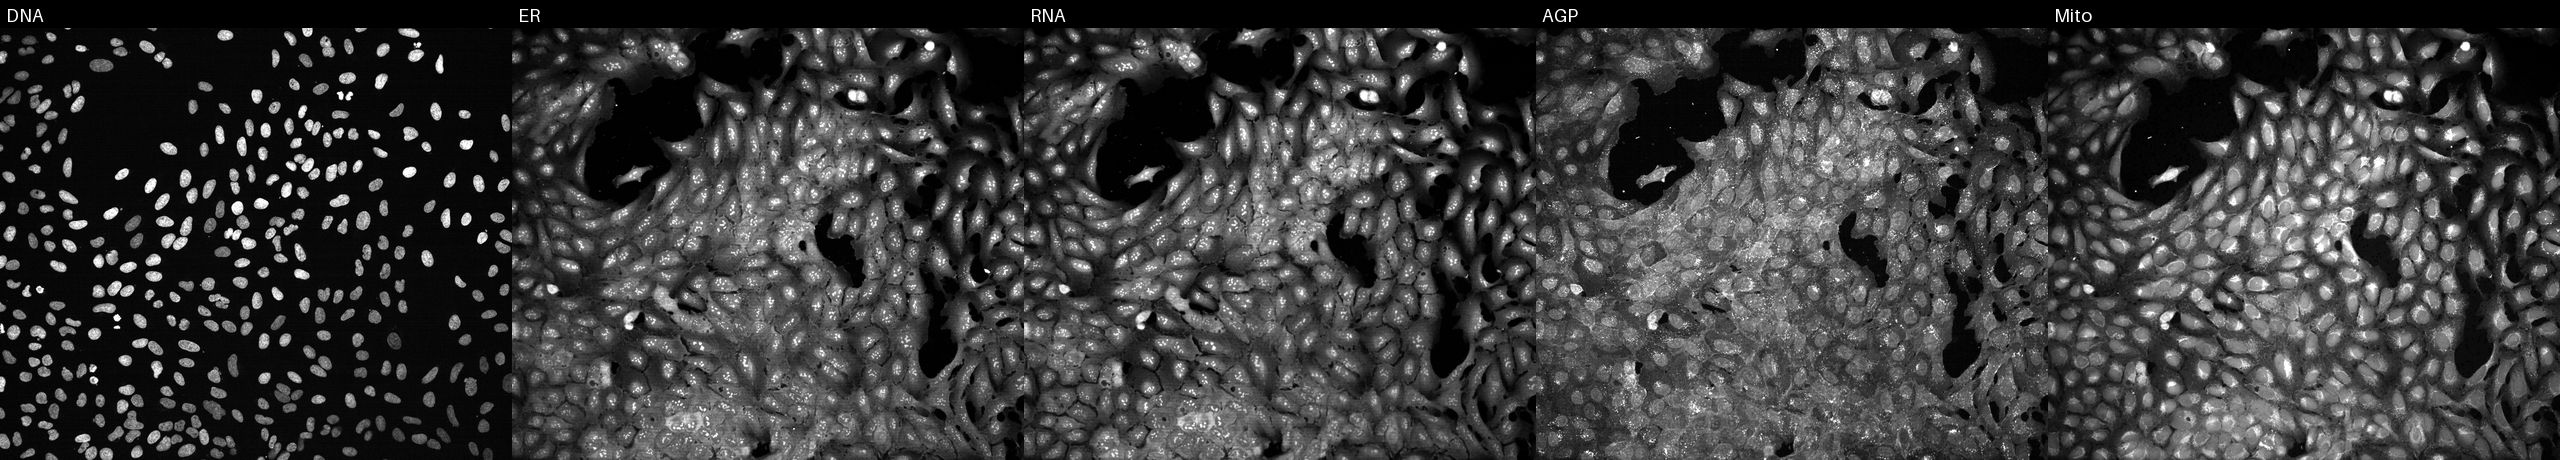
The five panels, left to right, show DNA, ER, RNA, AGP, and Mito. U2OS osteosarcoma cells following CRISPR knockout of PISD. Cell Painting assay, JUMP-CP dataset.